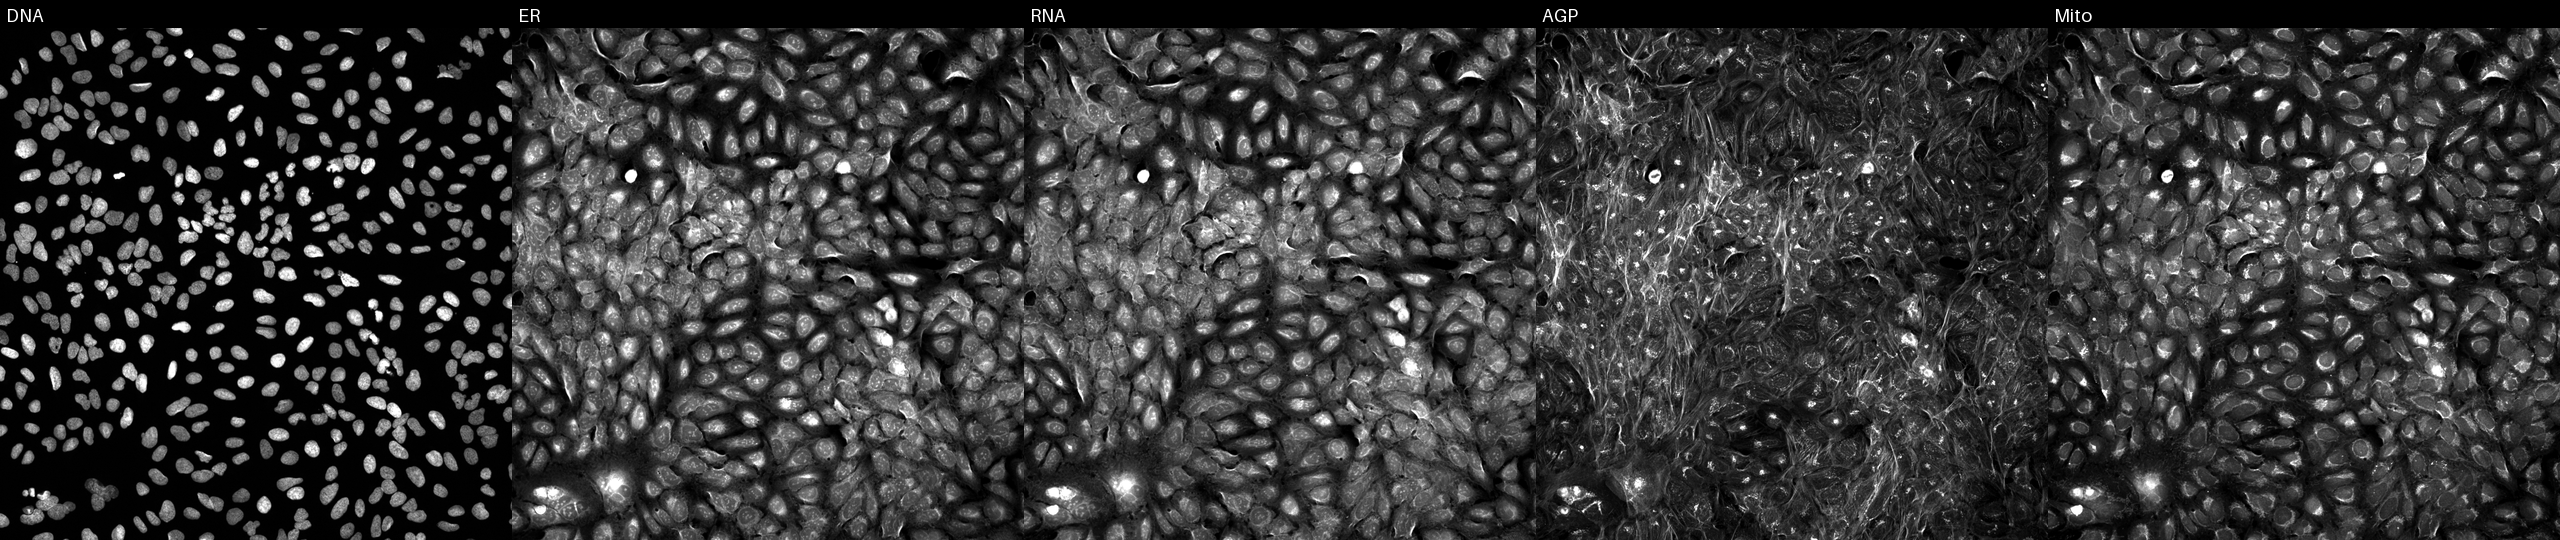
This image strip shows the five Cell Painting channels for a single field of U2OS cells perturbed with a small-molecule compound (InChIKey YEAWMXRERCHNEW-UHFFFAOYSA-N). From left to right: DNA, ER, RNA, AGP, and Mito. Source 5, plate APTJUM106, well O20.